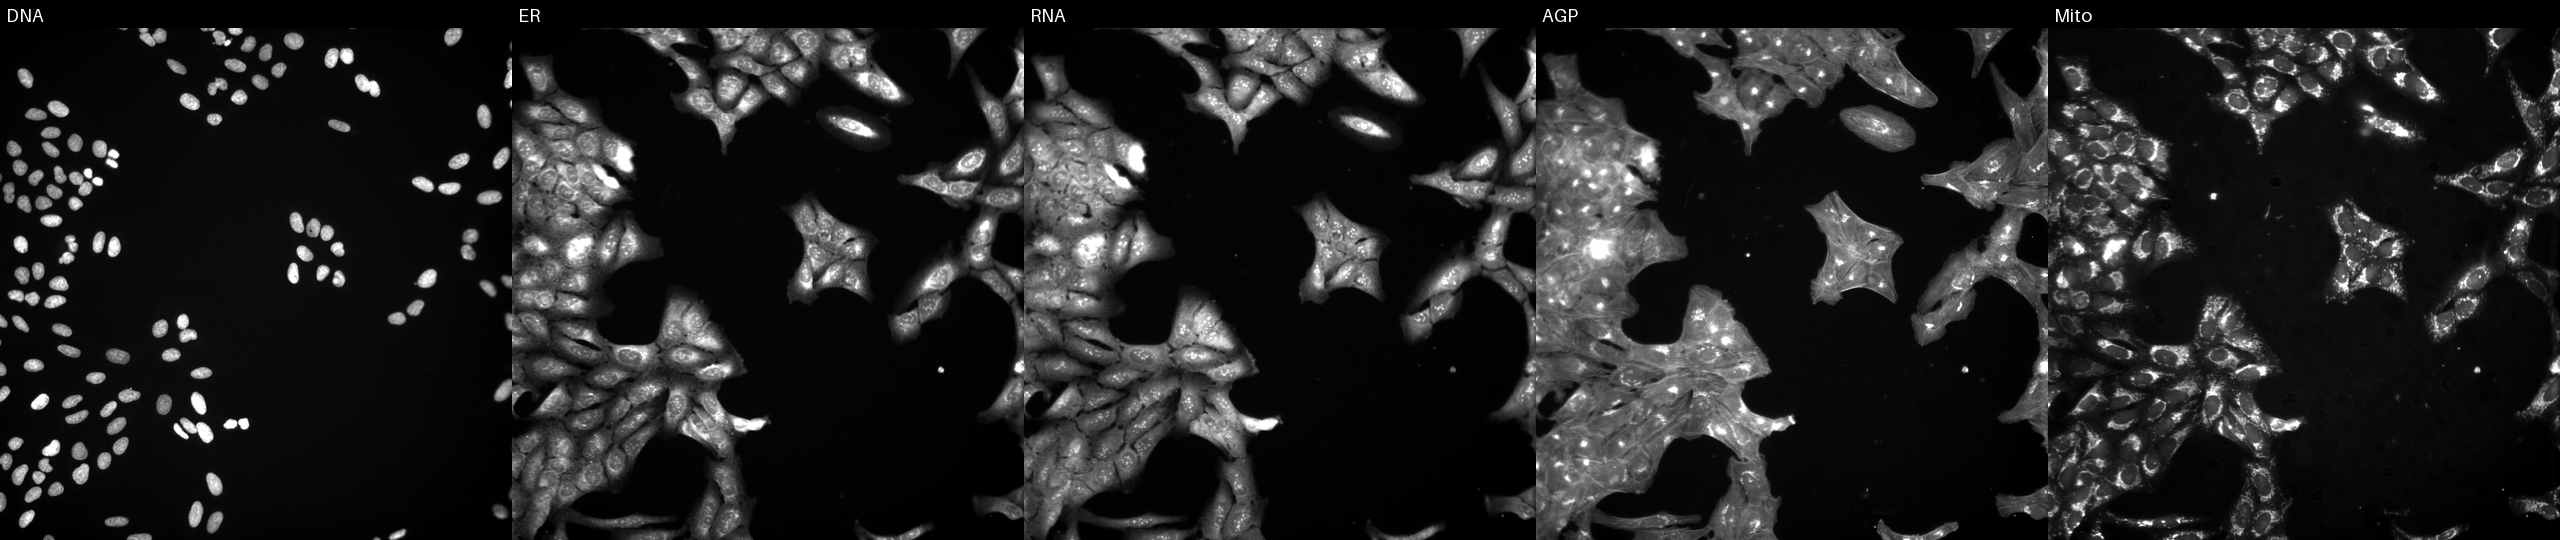
U2OS cells, Cell Painting assay, treated with dexamethasone (positive-control compound) (JUMP id JCP2022_025848). The five panels, left to right, show Hoechst 33342, concanavalin A, SYTO 14, phalloidin and WGA, MitoTracker. Each panel is percentile-stretched 16-bit fluorescence. Source 3, plate BR5867b3, well O24.